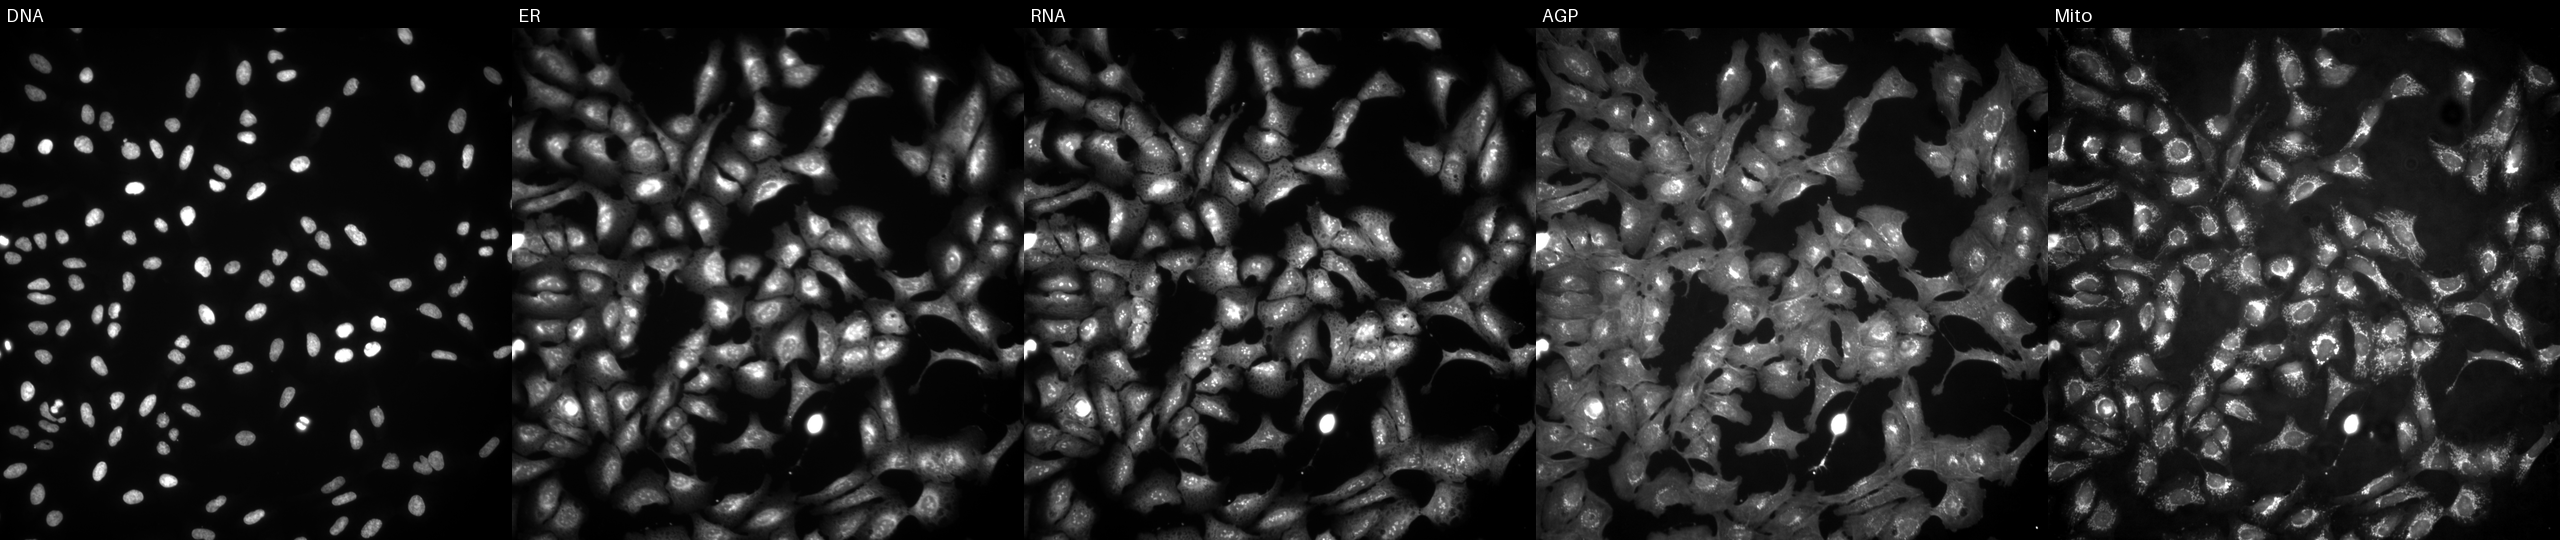
JUMP Cell Painting — ORF plate. U2OS cells with TOMM6 overexpressed (ORF) (JUMP id JCP2022_905374). Panels show, left to right, DNA, ER, RNA, AGP, and Mito.